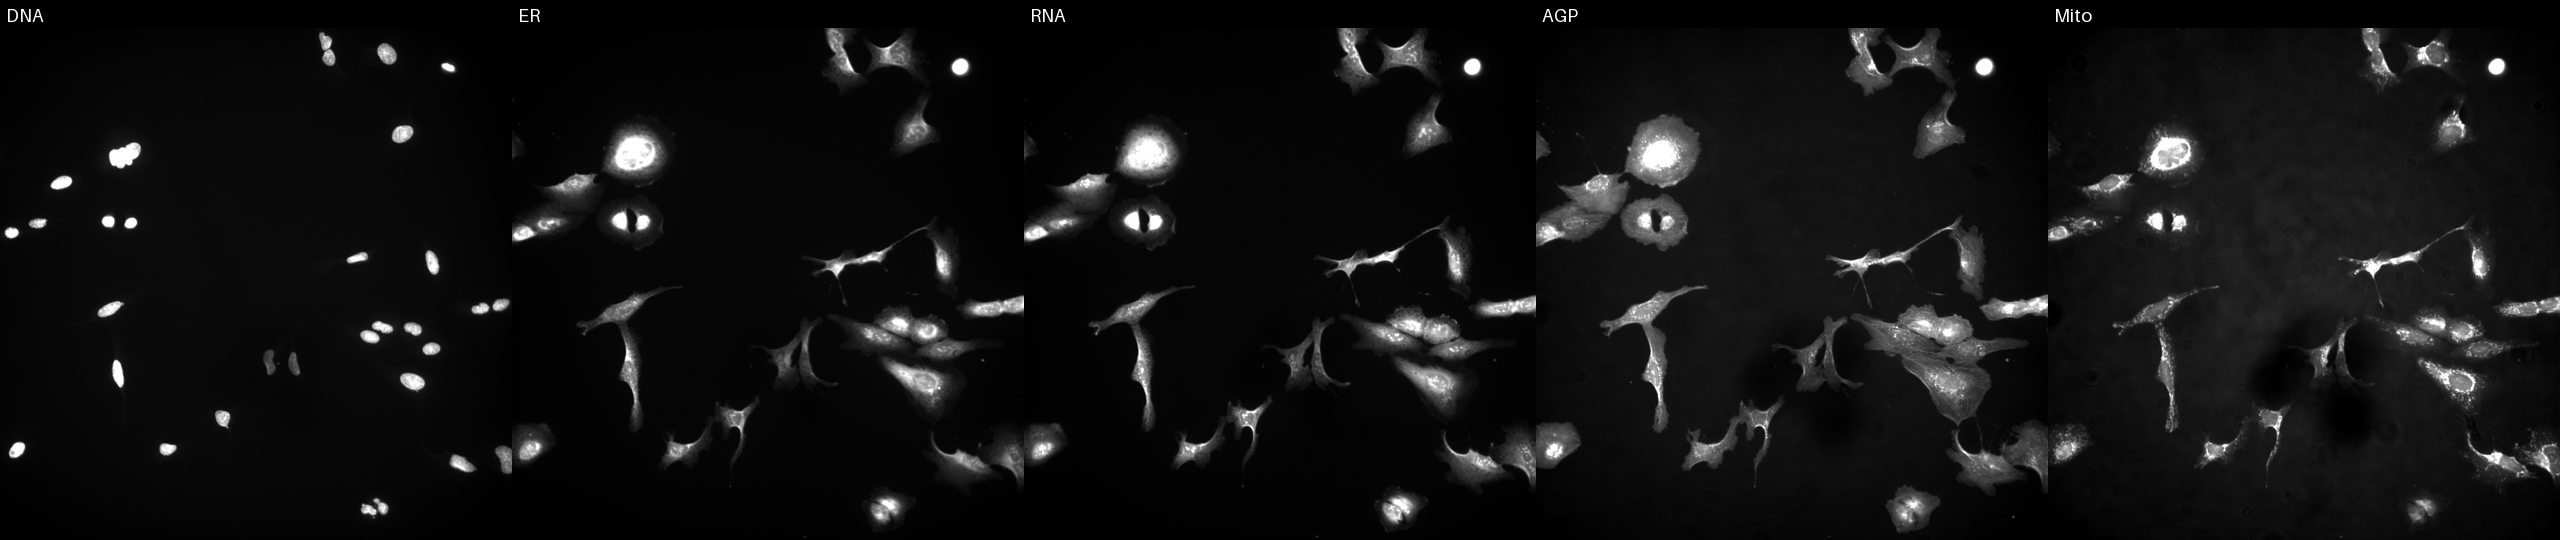
This image strip shows the five Cell Painting channels for a single field of U2OS cells overexpressing XLOC_l2_010511 via ORF transduction. Panels show, left to right, DNA (nuclei); ER (endoplasmic reticulum); RNA (nucleoli and cytoplasmic RNA); AGP (actin cytoskeleton, Golgi, and plasma membrane); Mito (mitochondria). Source 4, plate BR00124790, well O16.